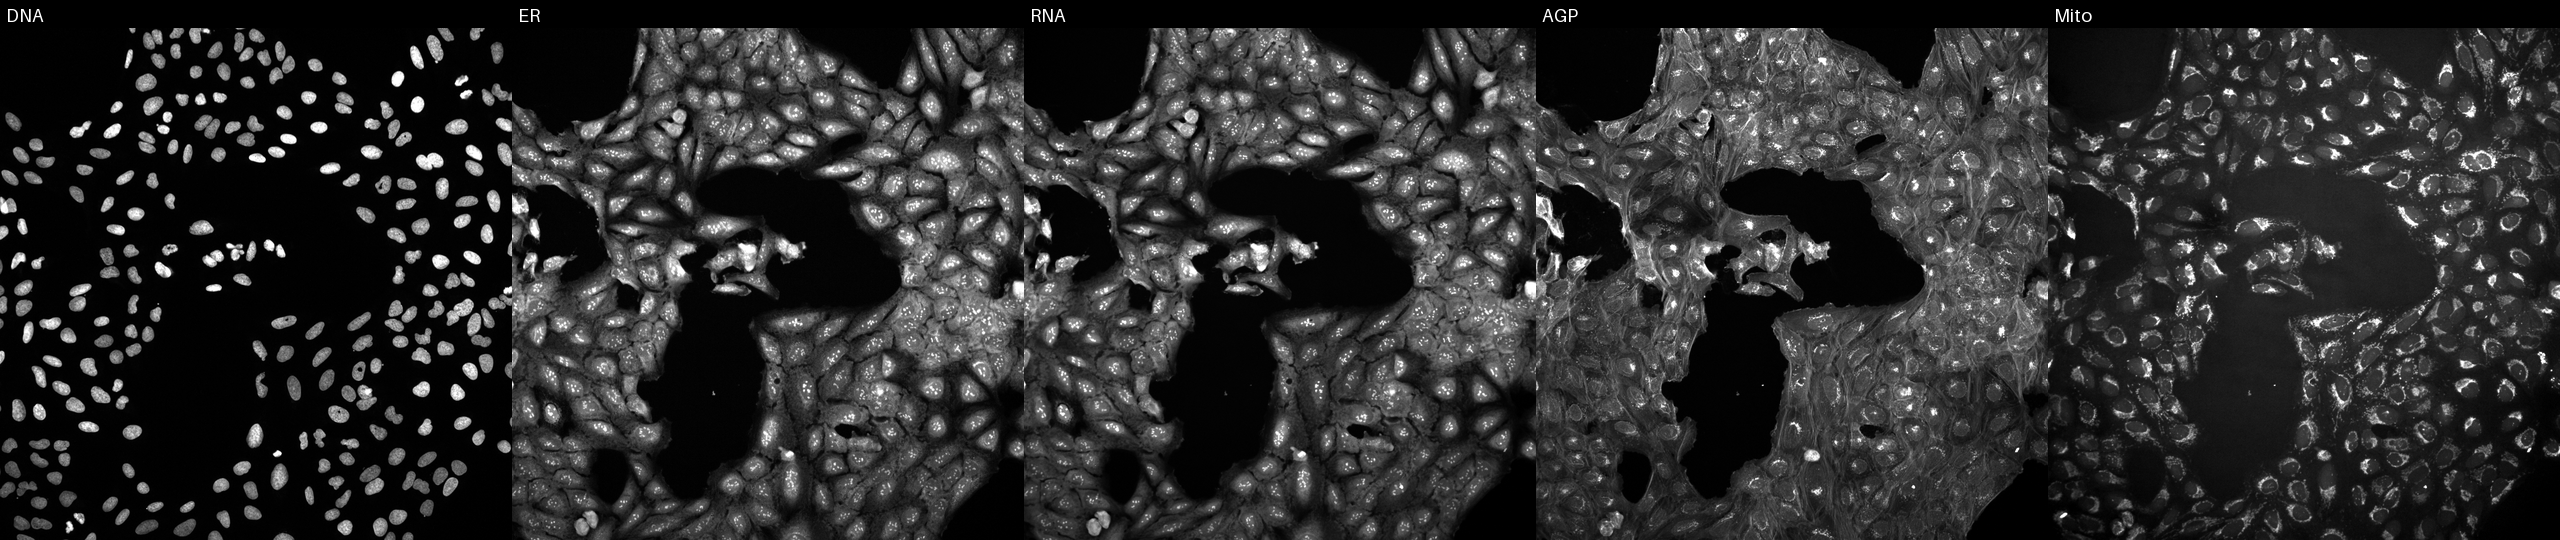
Five-channel Cell Painting image of U2OS cells perturbed with a small-molecule compound (InChIKey FTAYOBTXRZQTJB-UHFFFAOYSA-N). Channels (left→right): DNA, ER, RNA, AGP, and Mito.